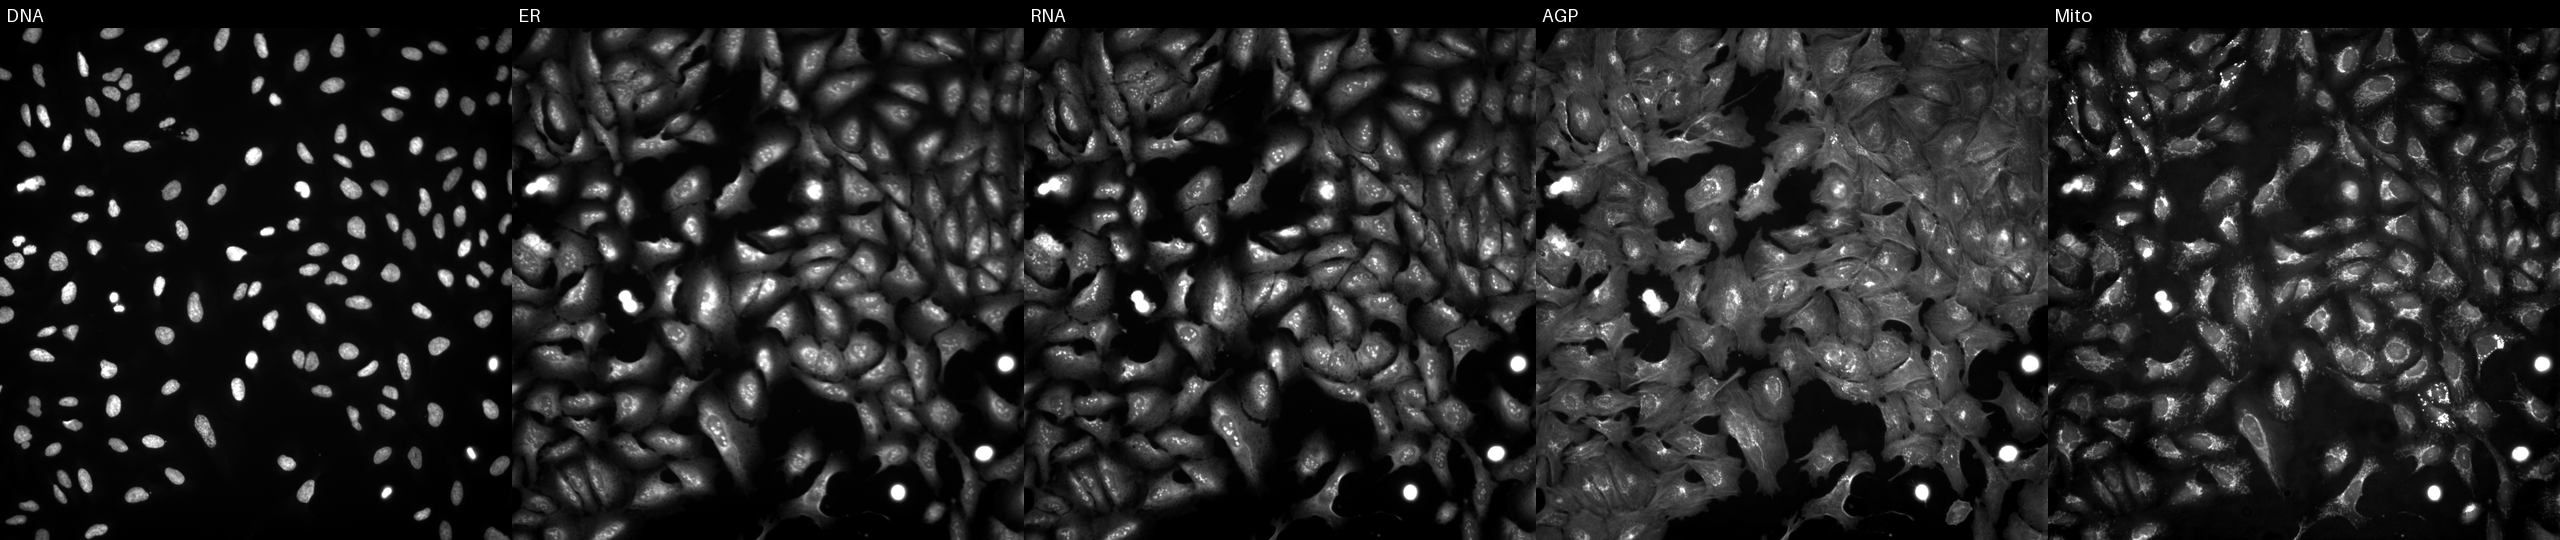
High-content fluorescence microscopy (Cell Painting). Cell line: U2OS. Perturbation: with XLOC_010651 overexpressed (ORF). Panels show, left to right, DNA (nuclei); ER (endoplasmic reticulum); RNA (nucleoli and cytoplasmic RNA); AGP (actin cytoskeleton, Golgi, and plasma membrane); Mito (mitochondria). Source 4, plate BR00124784, well F15.